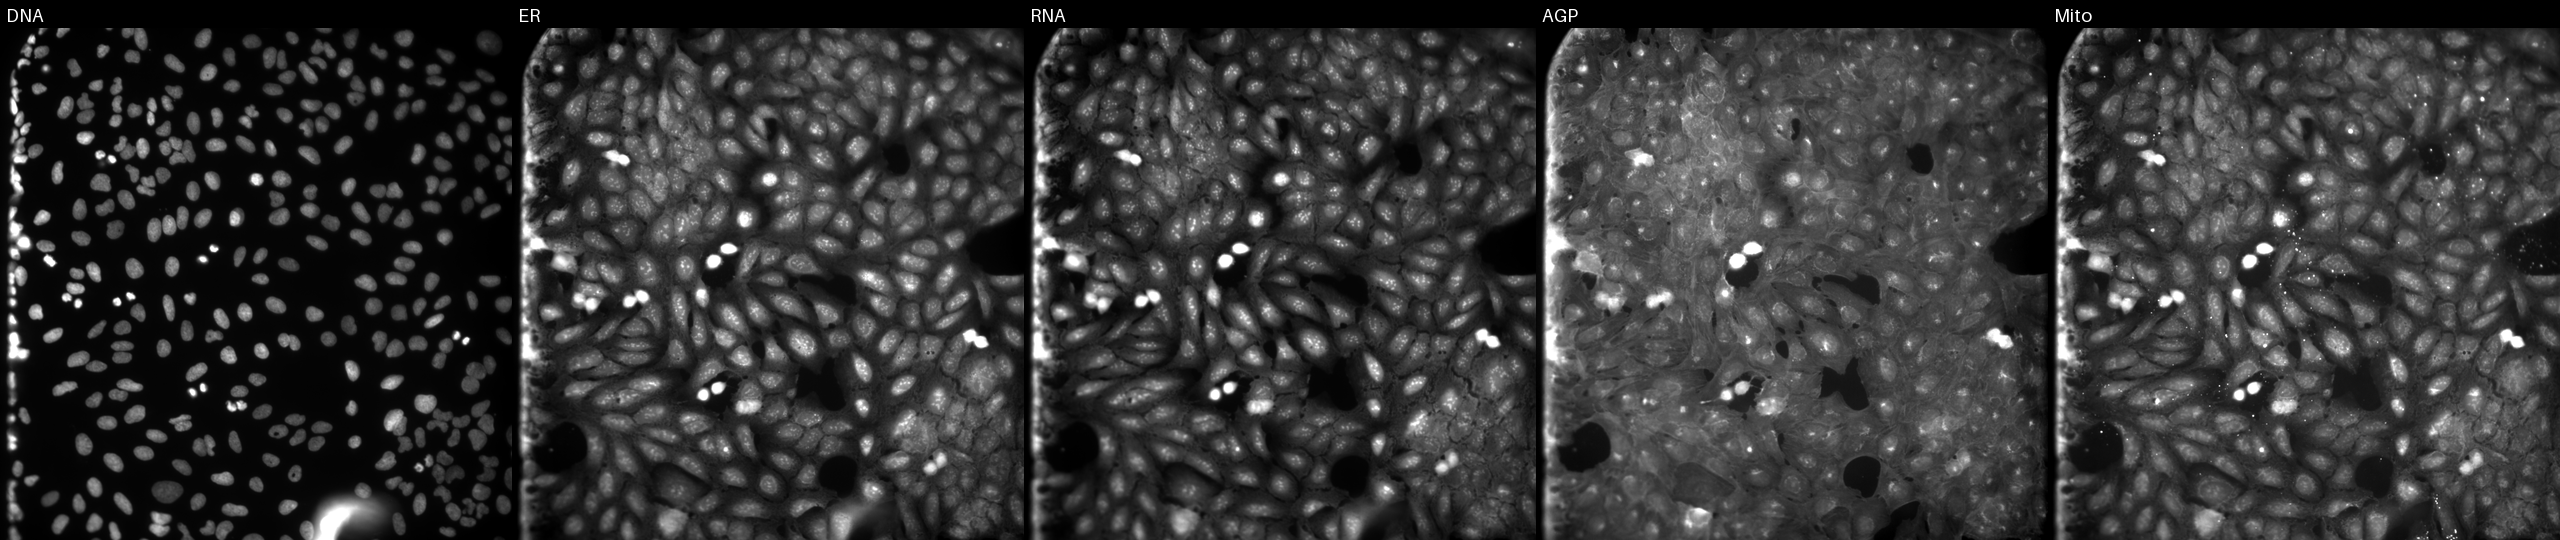
This image strip shows the five Cell Painting channels for a single field of U2OS cells exposed to a small-molecule compound [SMILES: N=C1SC(=Cc2ccccc2F)C(=O)N1c1ccc(F)cc1] (JUMP id JCP2022_010136). The five panels, left to right, show DNA, ER, RNA, AGP, and Mito.